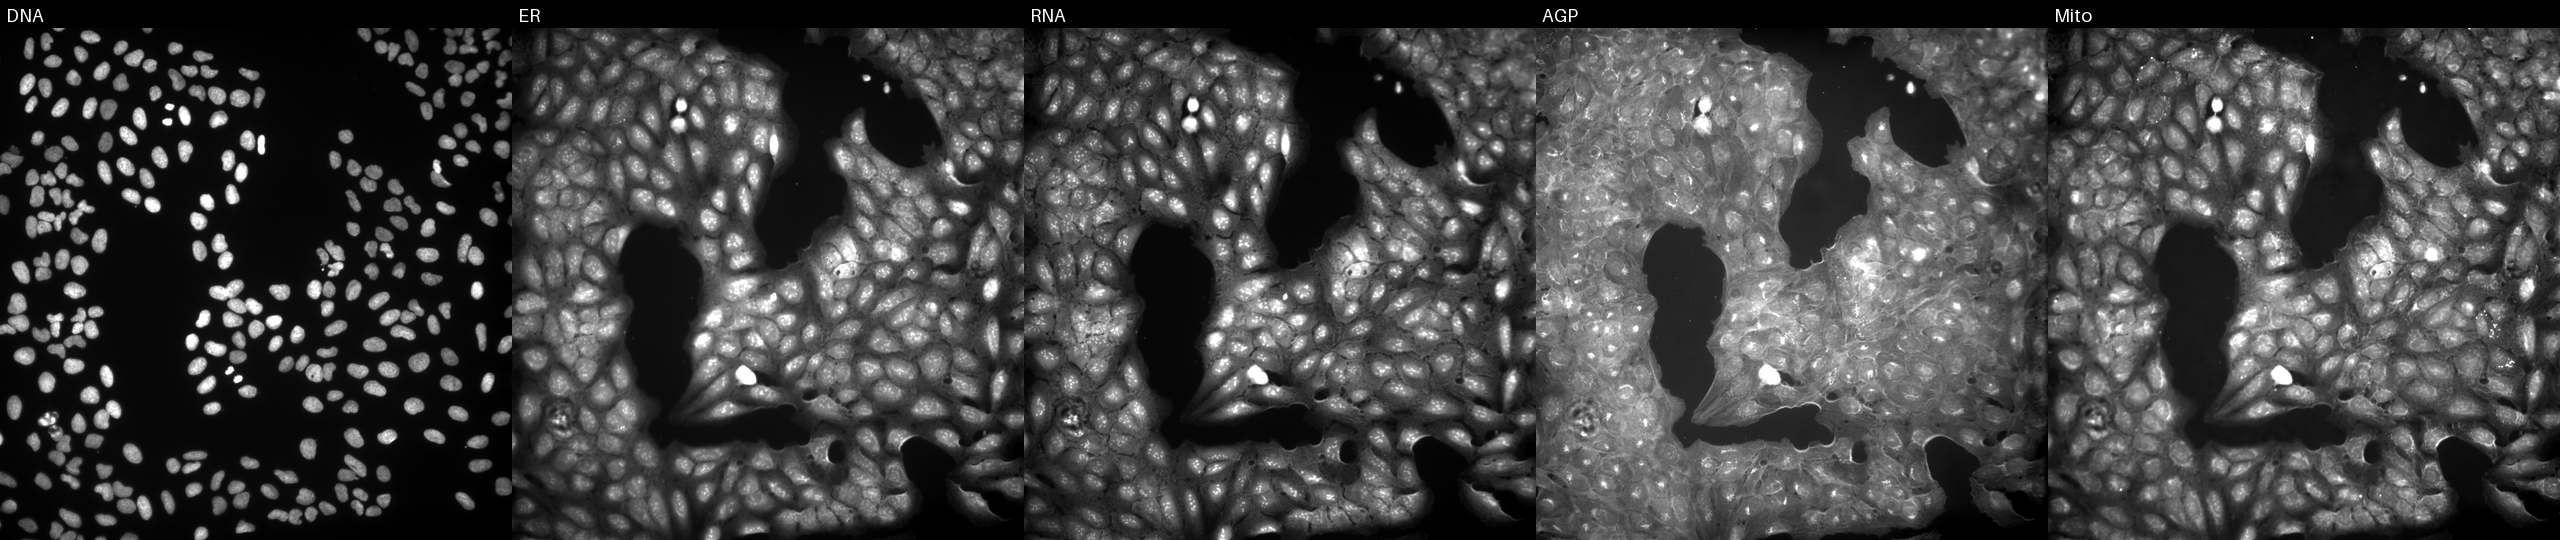
JUMP Cell Painting — COMPOUND plate. U2OS cells treated with a small-molecule compound (InChIKey WRESDJFYJKVBCD-UHFFFAOYSA-N). Channels (left→right): DNA (nuclei); ER (endoplasmic reticulum); RNA (nucleoli and cytoplasmic RNA); AGP (actin cytoskeleton, Golgi, and plasma membrane); Mito (mitochondria).